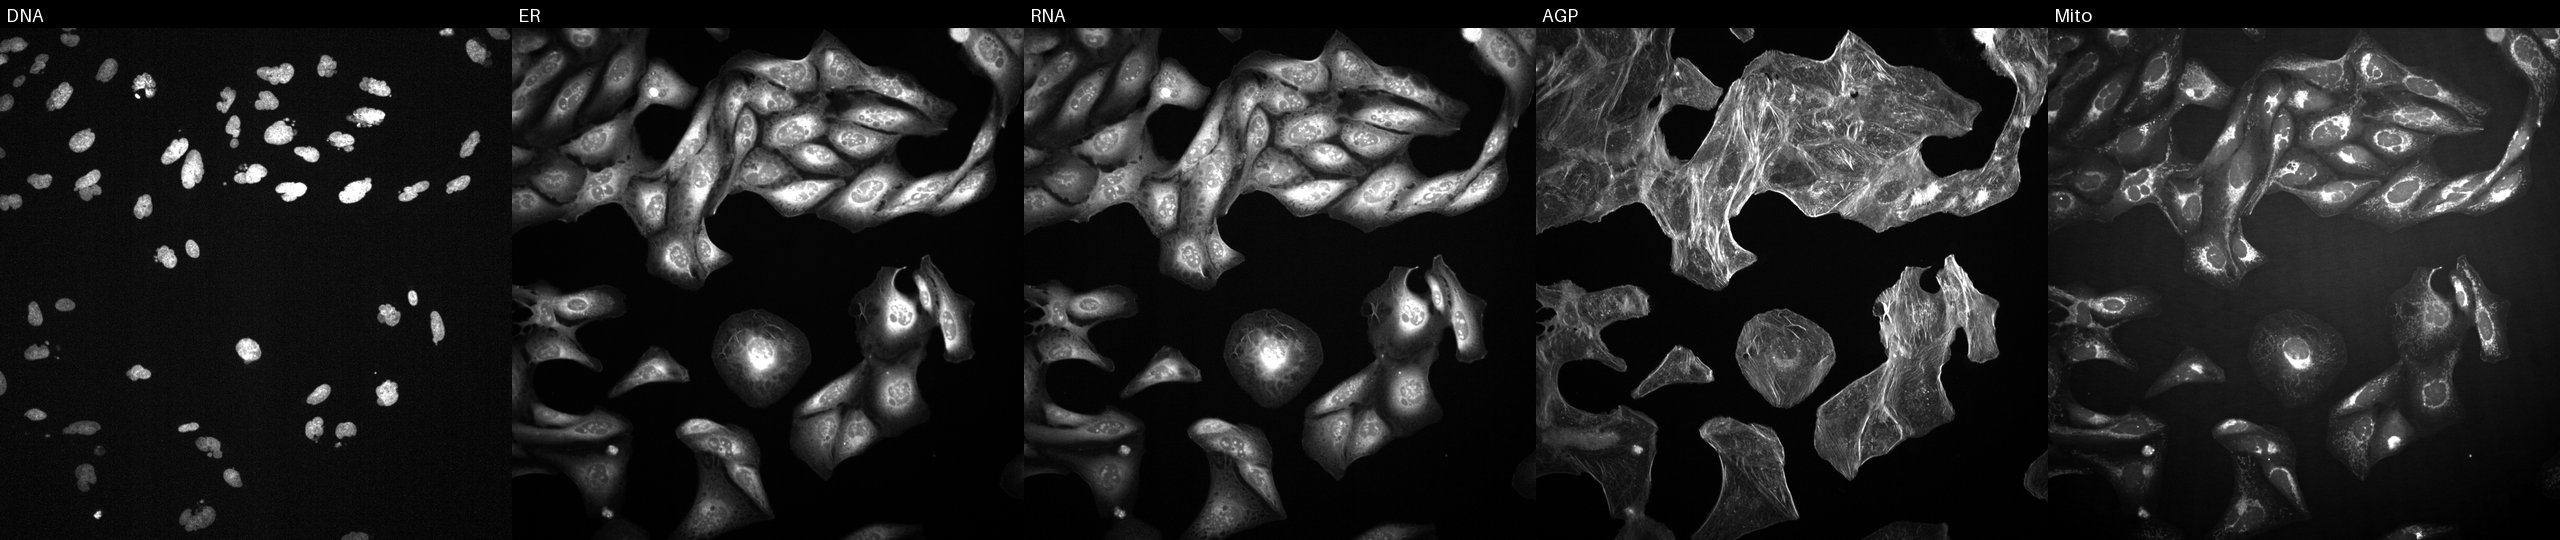
JUMP Cell Painting — TARGET2 plate. U2OS cells perturbed with a small-molecule compound (InChIKey KRBSMMVJJVHVCB-UHFFFAOYSA-N) (JUMP id JCP2022_046462). From left to right: DNA, ER, RNA, AGP, and Mito.